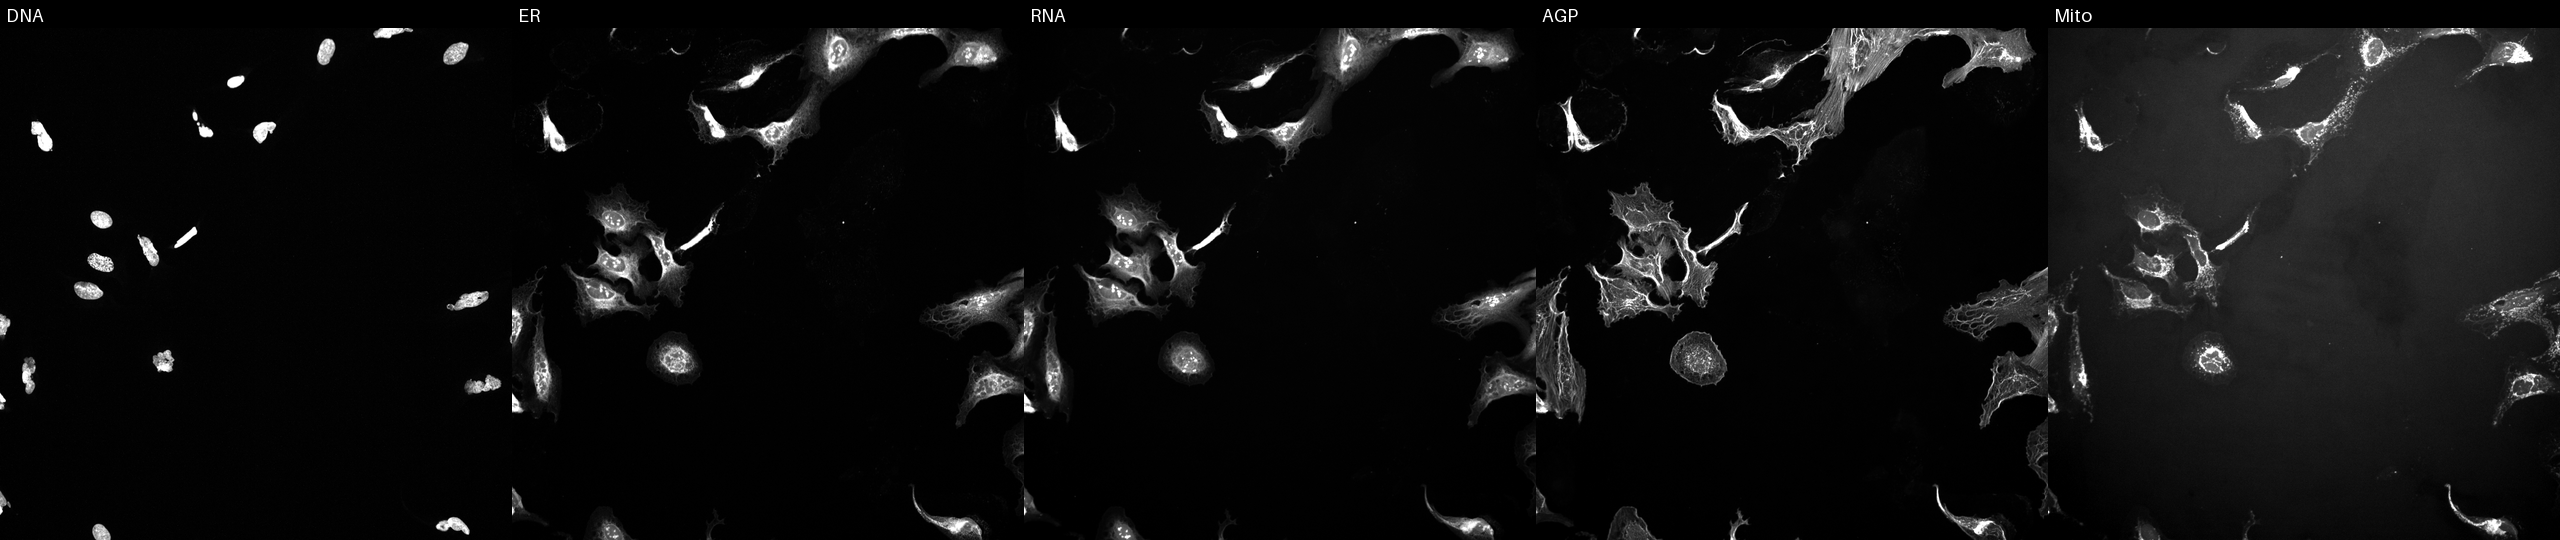
High-content fluorescence microscopy (Cell Painting). Cell line: U2OS. Perturbation: exposed to a small-molecule compound (InChIKey GQXSULRYFDAMOO-UHFFFAOYSA-N). The five panels, left to right, show Hoechst 33342, concanavalin A, SYTO 14, phalloidin and WGA, MitoTracker.